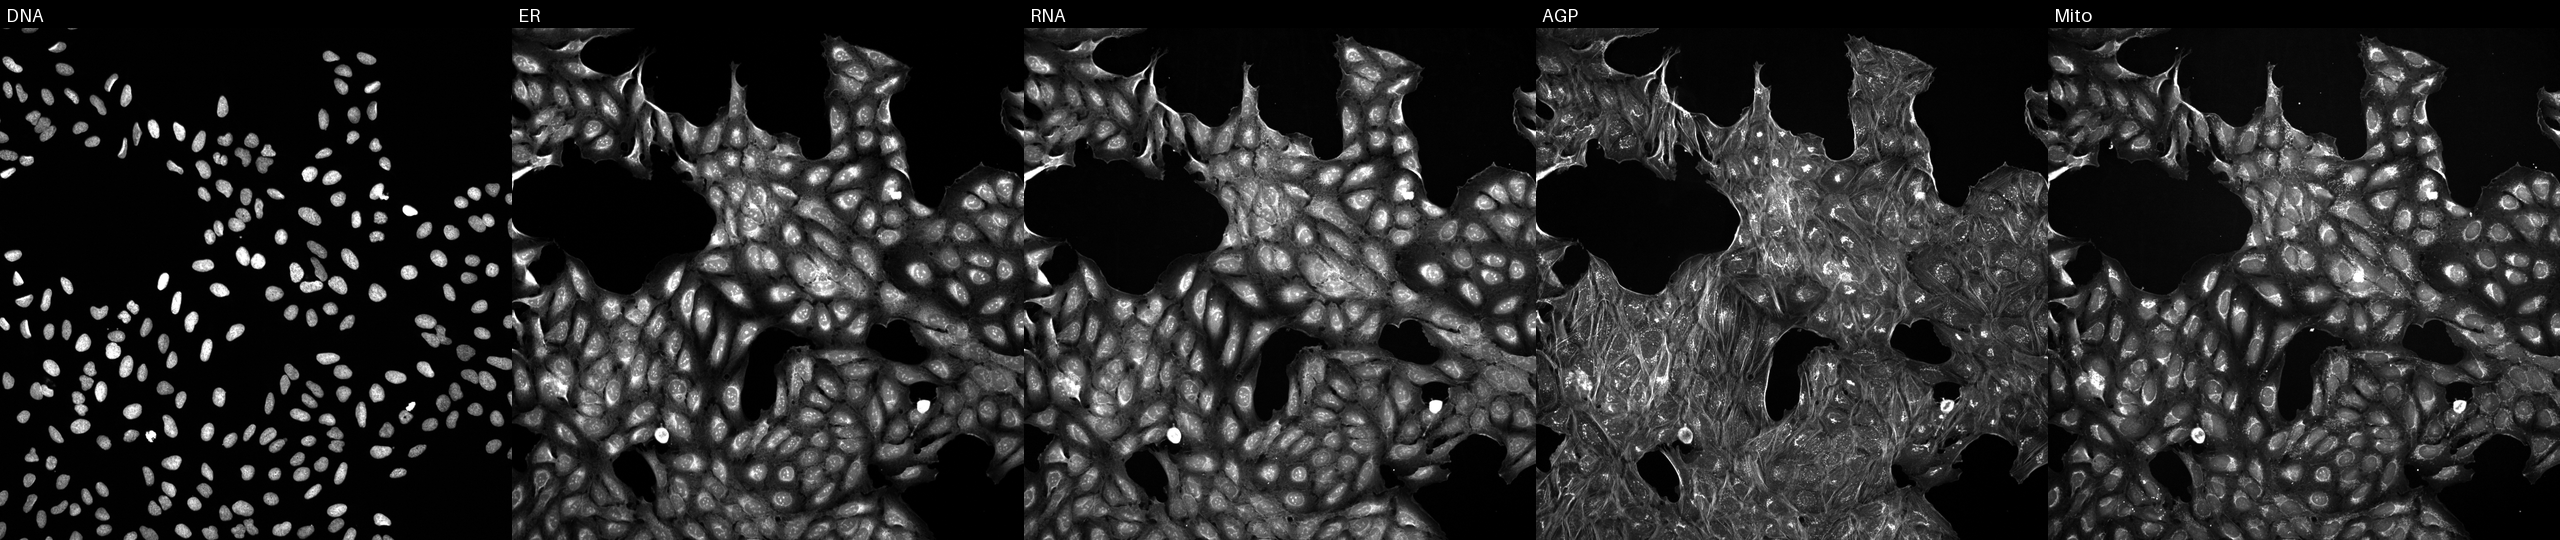
Five-channel Cell Painting image of U2OS cells exposed to a small-molecule compound (InChIKey QQOUHYSPRITQCQ-UHFFFAOYSA-N). The five panels, left to right, show DNA (nuclei); ER (endoplasmic reticulum); RNA (nucleoli and cytoplasmic RNA); AGP (actin cytoskeleton, Golgi, and plasma membrane); Mito (mitochondria).